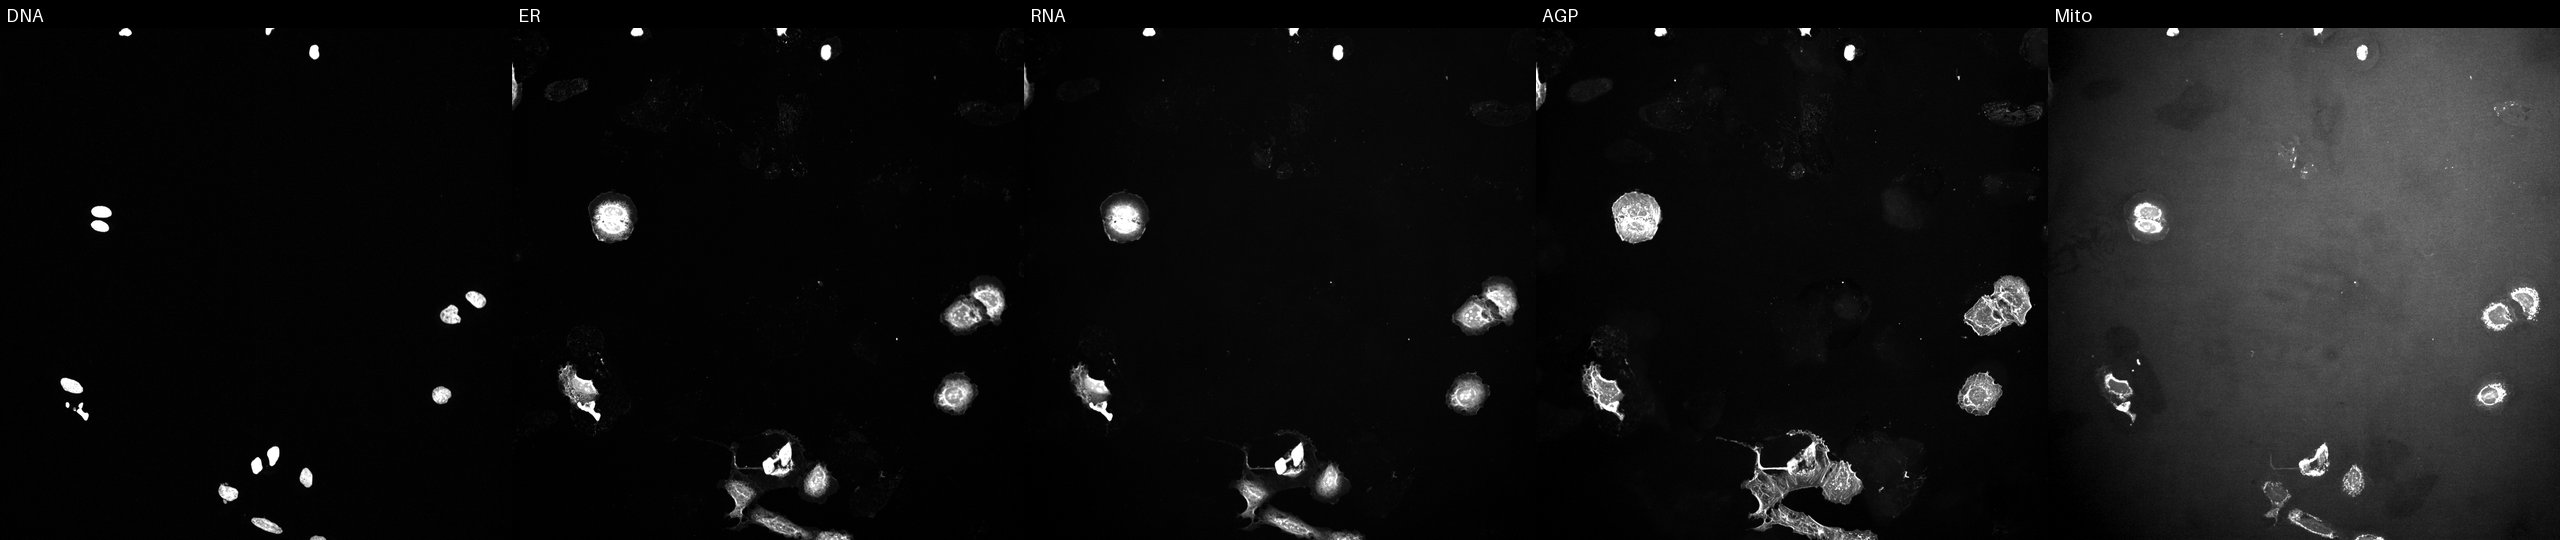
Five-channel Cell Painting image of U2OS cells treated with a small-molecule compound. Panels show, left to right, DNA, ER, RNA, AGP, and Mito.